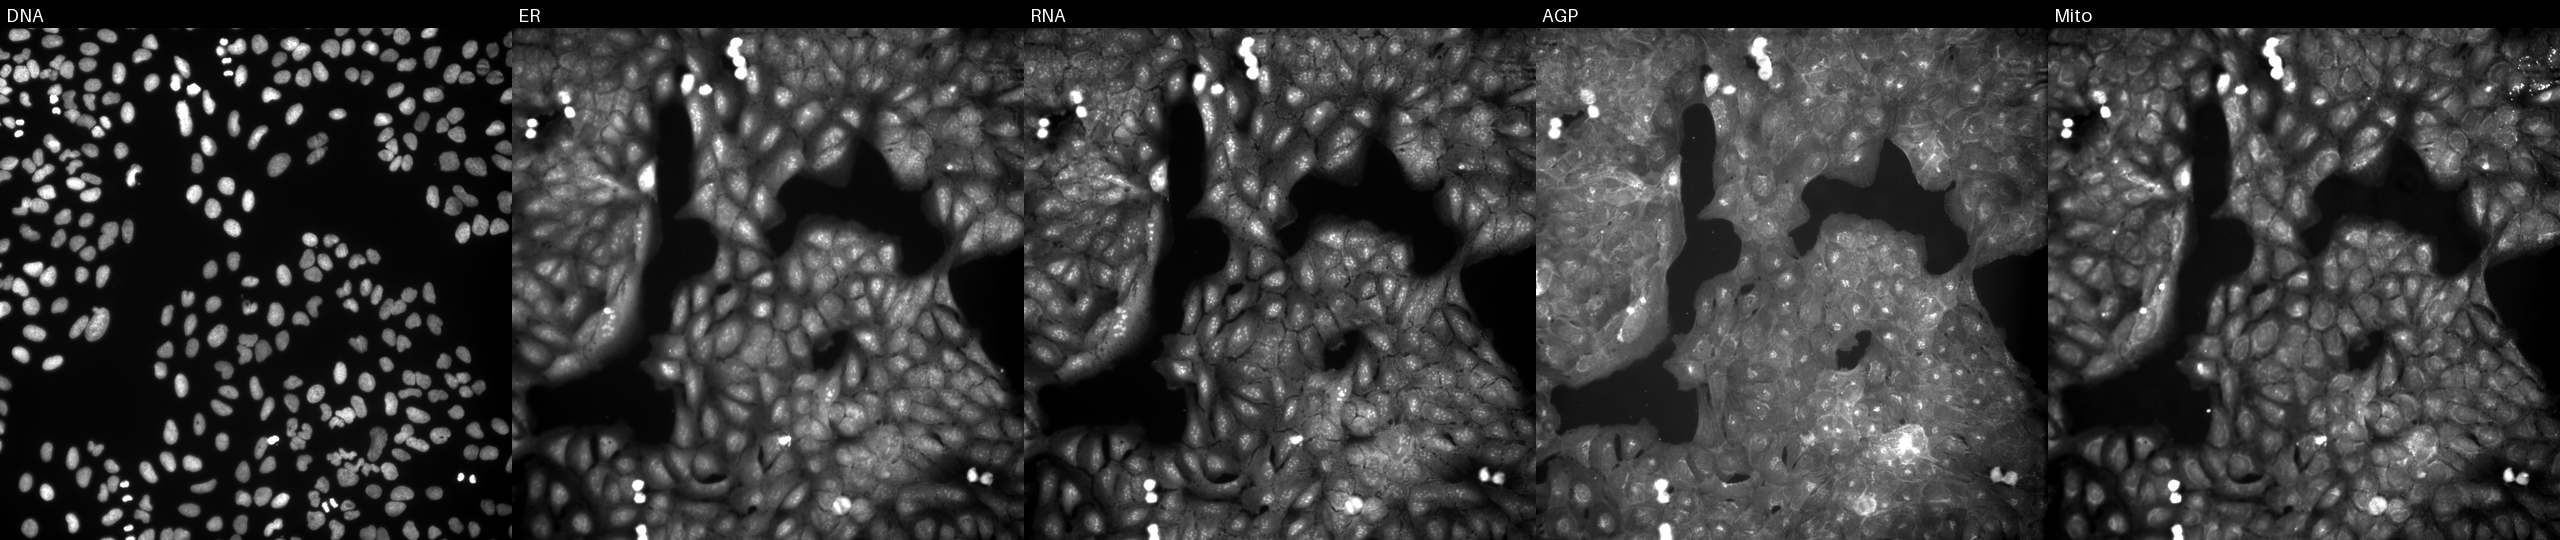
U2OS cells, Cell Painting assay, treated with a small-molecule compound (InChIKey NUEJFDWDVOUORI-UHFFFAOYSA-N) (JUMP id JCP2022_061386). From left to right: DNA (nuclei); ER (endoplasmic reticulum); RNA (nucleoli and cytoplasmic RNA); AGP (actin cytoskeleton, Golgi, and plasma membrane); Mito (mitochondria). Each panel is percentile-stretched 16-bit fluorescence.